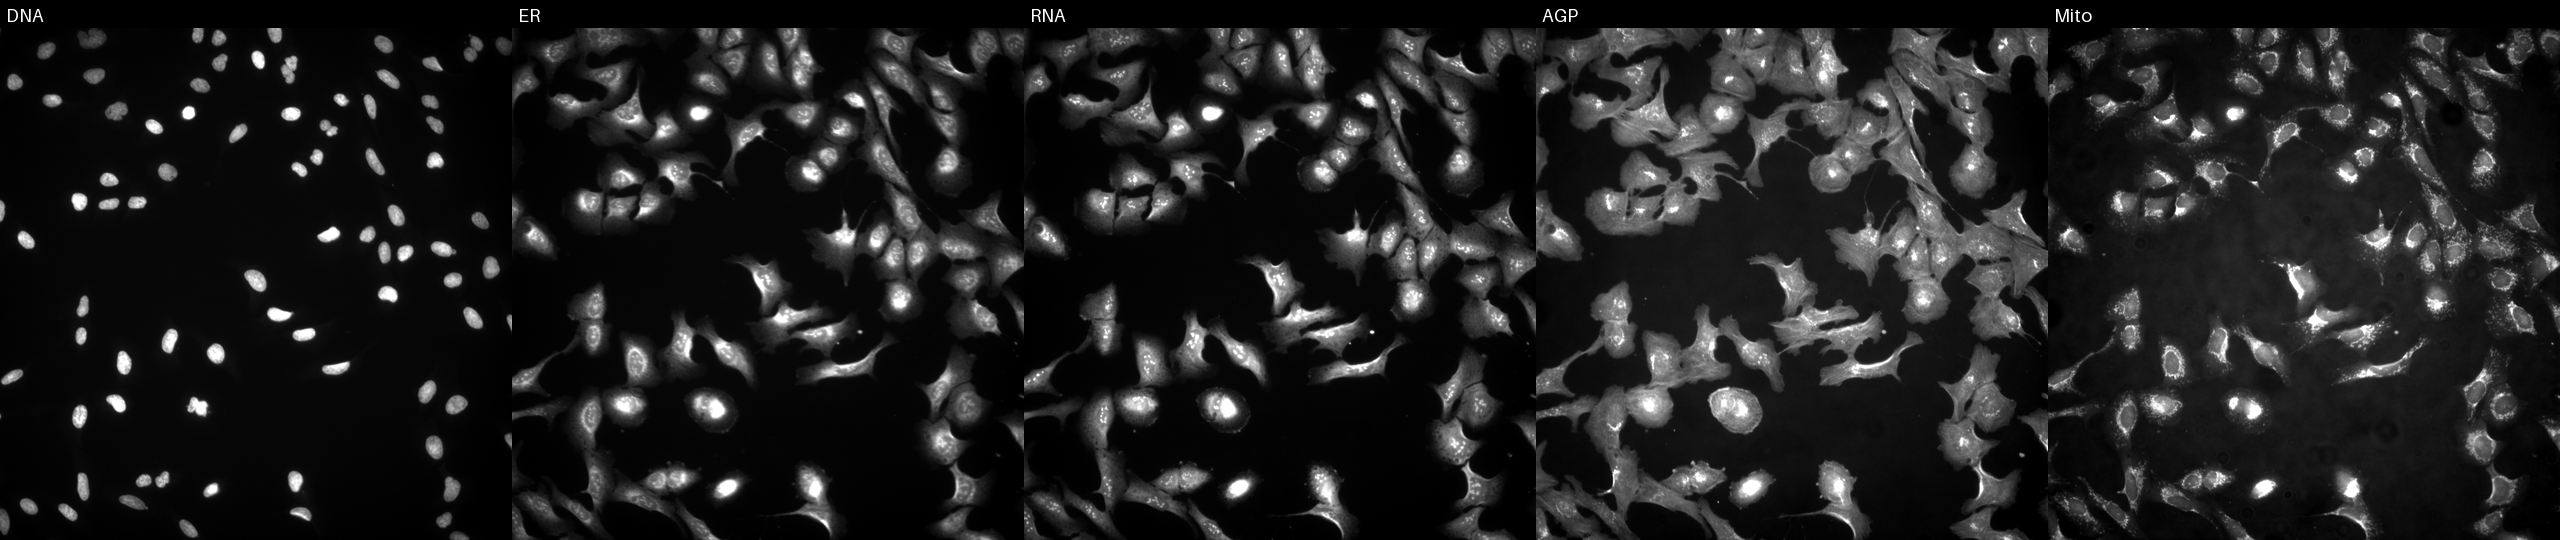
U2OS cells, Cell Painting assay, overexpressing CFAP74 via ORF transduction. Channels (left→right): Hoechst 33342, concanavalin A, SYTO 14, phalloidin and WGA, MitoTracker. Each panel is percentile-stretched 16-bit fluorescence. Source 4, plate BR00123509, well M15.